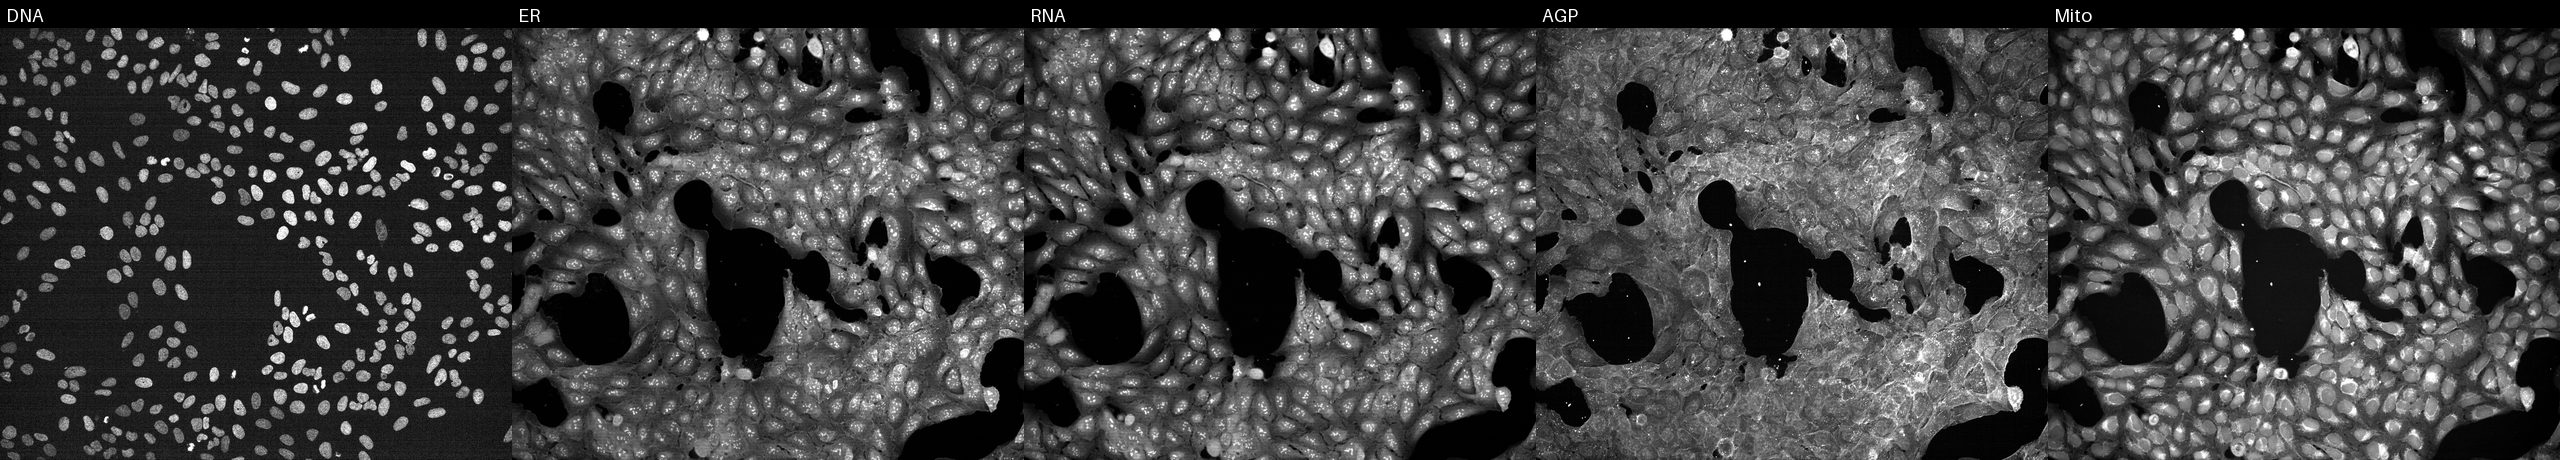
High-content fluorescence microscopy (Cell Painting). Cell line: U2OS. Perturbation: exposed to a small-molecule compound (JUMP id JCP2022_004940). Panels show, left to right, DNA, ER, RNA, AGP, and Mito. Source 7, plate CP1-SC1-25, well A13.